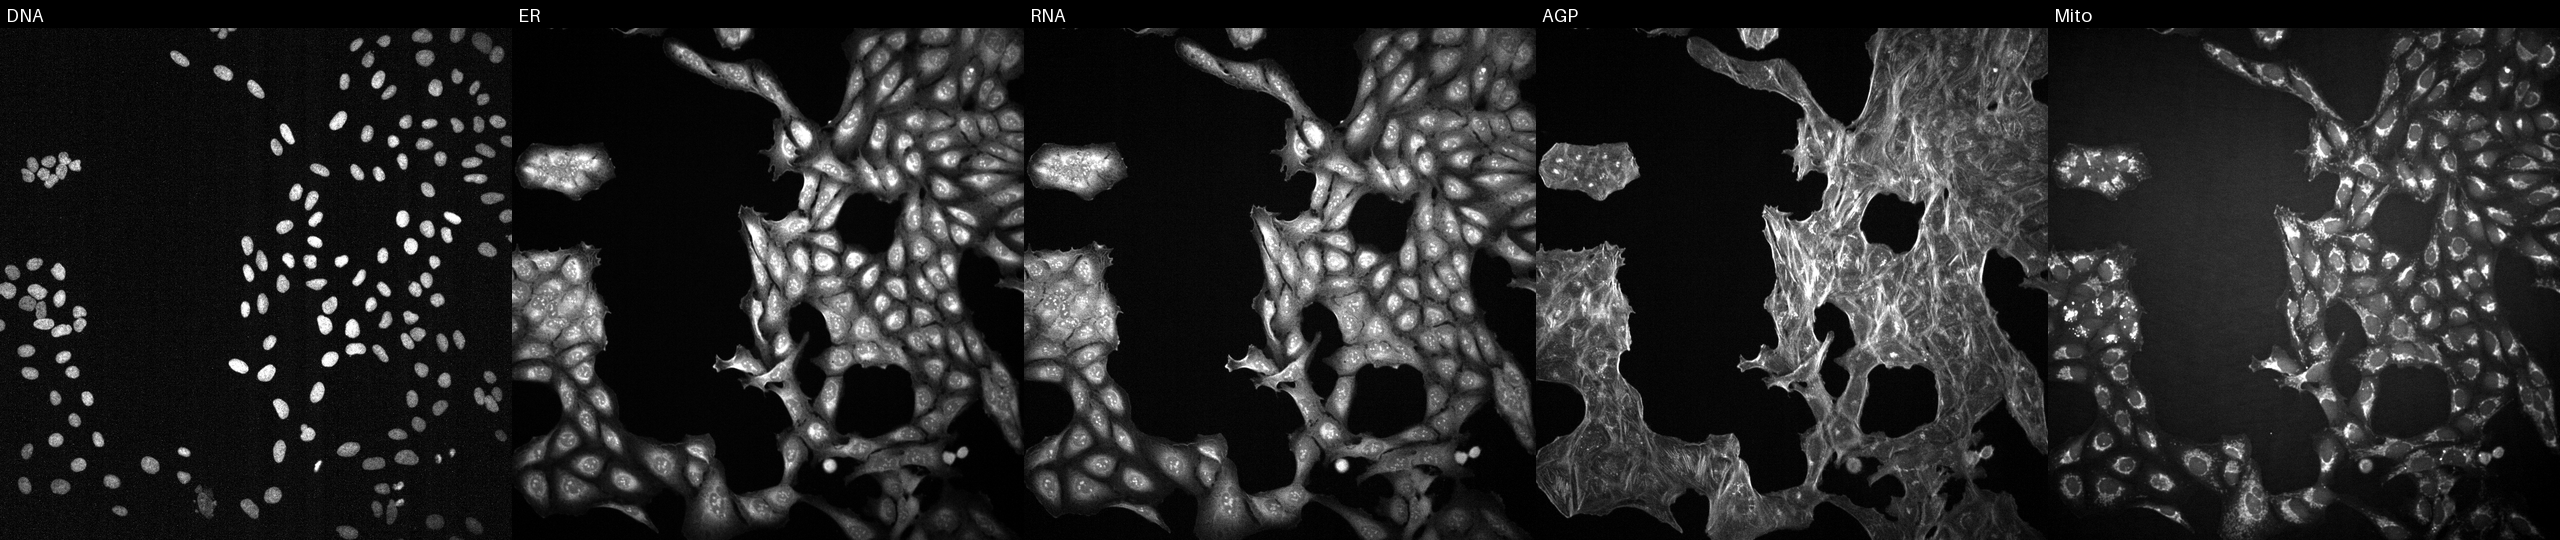
From left to right: DNA (nuclei); ER (endoplasmic reticulum); RNA (nucleoli and cytoplasmic RNA); AGP (actin cytoskeleton, Golgi, and plasma membrane); Mito (mitochondria). U2OS osteosarcoma cells exposed to DMSO alone as a negative control (JUMP id JCP2022_033924). Cell Painting assay, JUMP-CP dataset. Source 2, plate 1053599503, well H22.